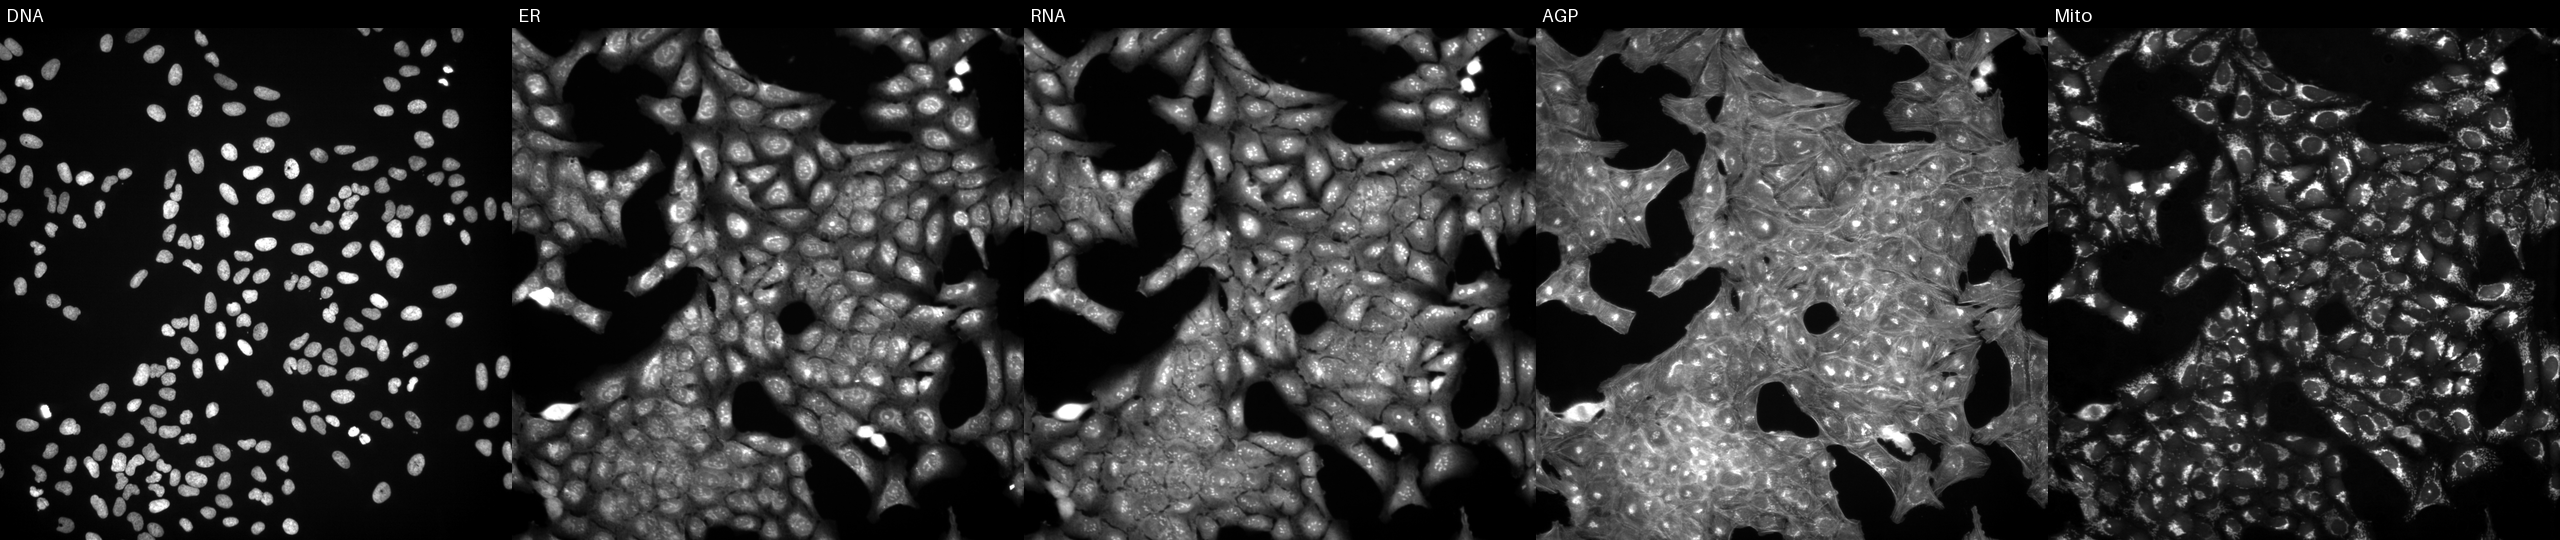
U2OS cells, Cell Painting assay, exposed to a small-molecule compound [SMILES: CC(=O)Oc1cc2c(s1)CCN(C(C(=O)C1CC1)c1ccccc1F)C2] (JUMP id JCP2022_018074). The five panels, left to right, show Hoechst 33342, concanavalin A, SYTO 14, phalloidin and WGA, MitoTracker. Each panel is percentile-stretched 16-bit fluorescence.